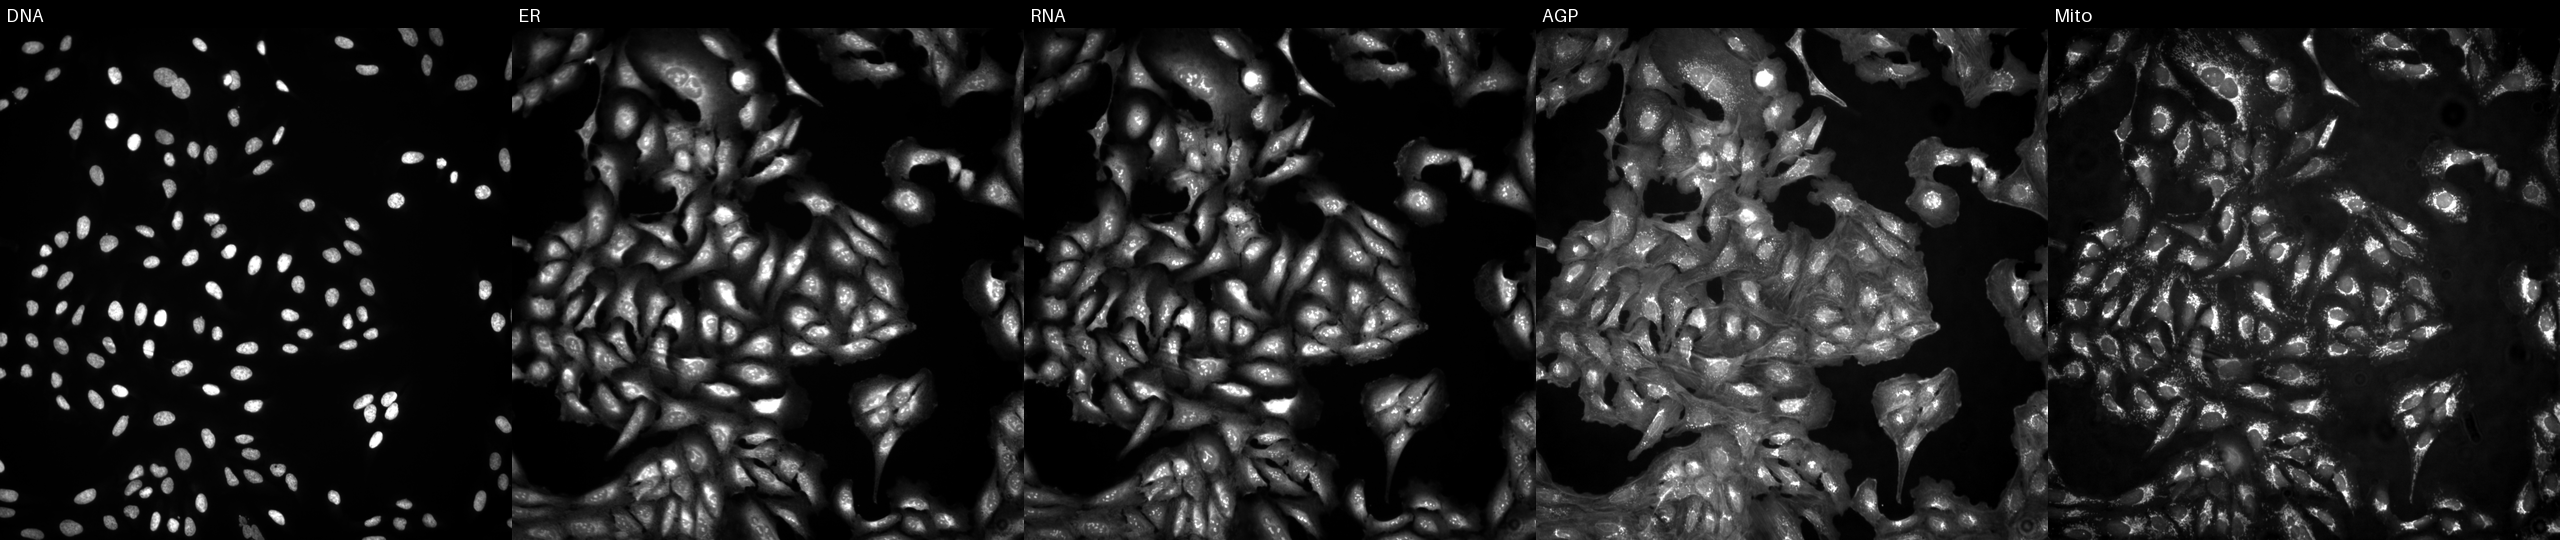
U2OS cells, Cell Painting assay, in an empty control well (no perturbation) (JUMP id JCP2022_999999). The five panels, left to right, show Hoechst 33342, concanavalin A, SYTO 14, phalloidin and WGA, MitoTracker. Each panel is percentile-stretched 16-bit fluorescence. Source 4, plate BR00124793, well H03.